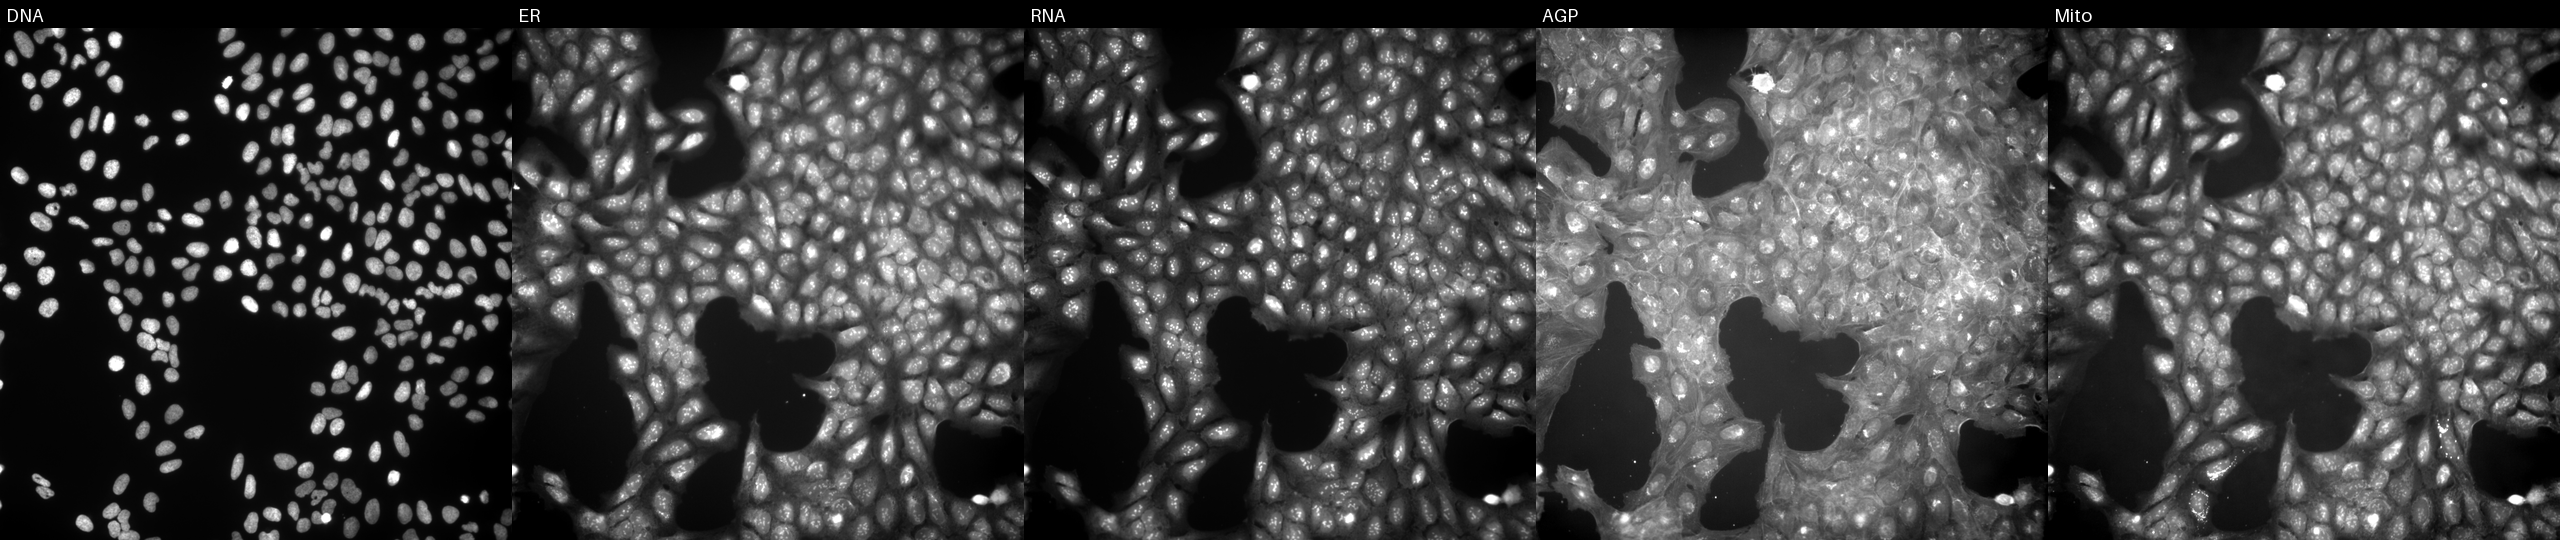
This image strip shows the five Cell Painting channels for a single field of U2OS cells perturbed with a small-molecule compound (InChIKey FINAYYKHVPYYIY-UHFFFAOYSA-N). From left to right: DNA, ER, RNA, AGP, and Mito.